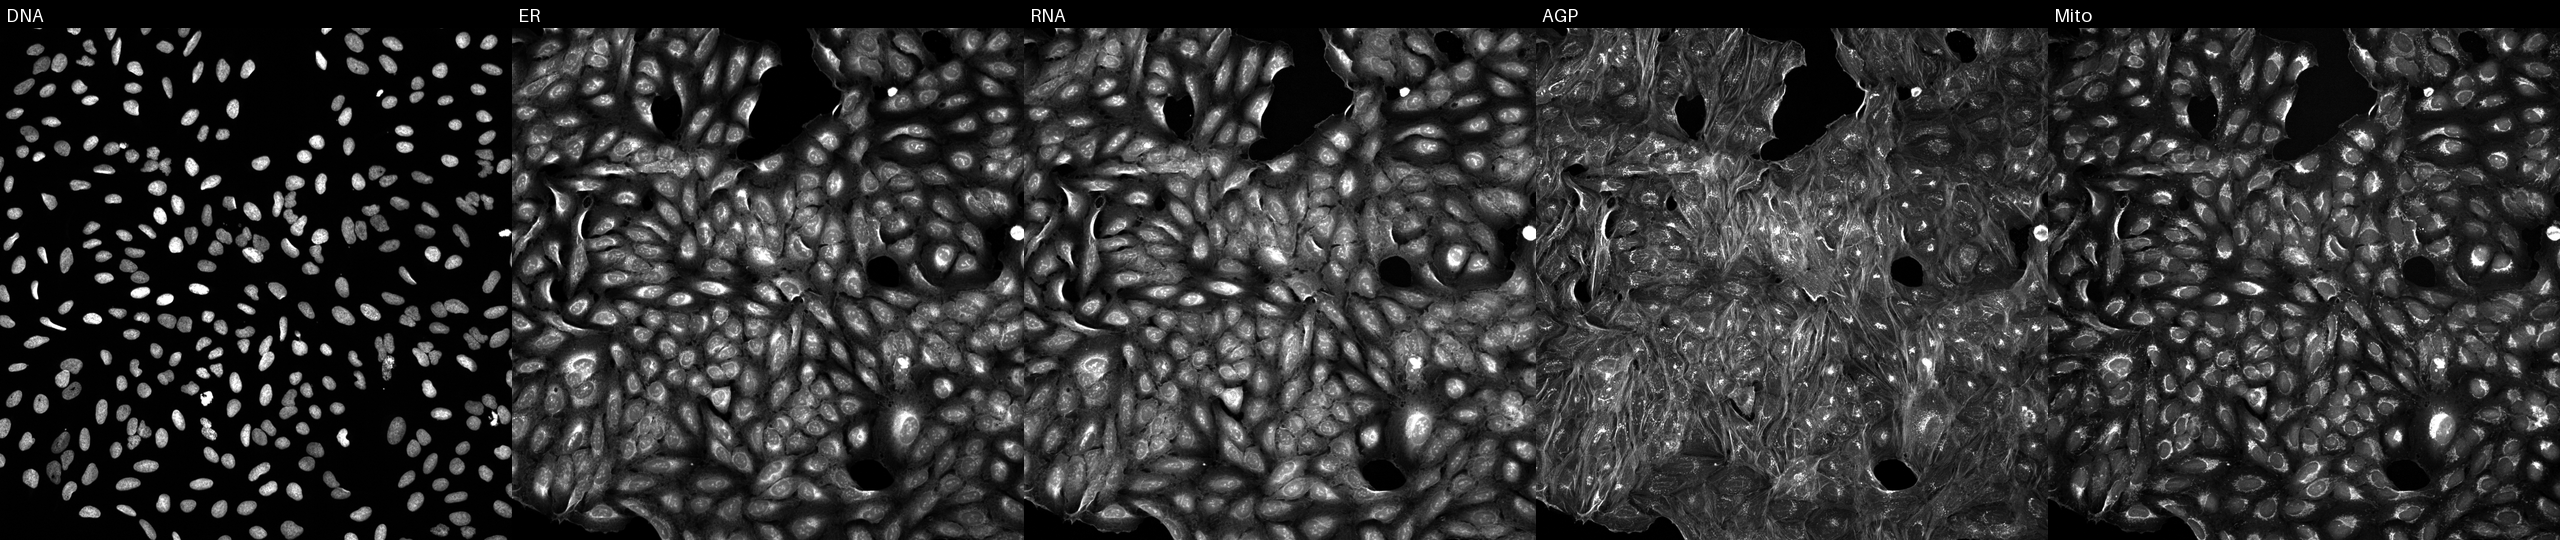
Five-channel Cell Painting image of U2OS cells exposed to DMSO alone as a negative control. Panels show, left to right, DNA, ER, RNA, AGP, and Mito.